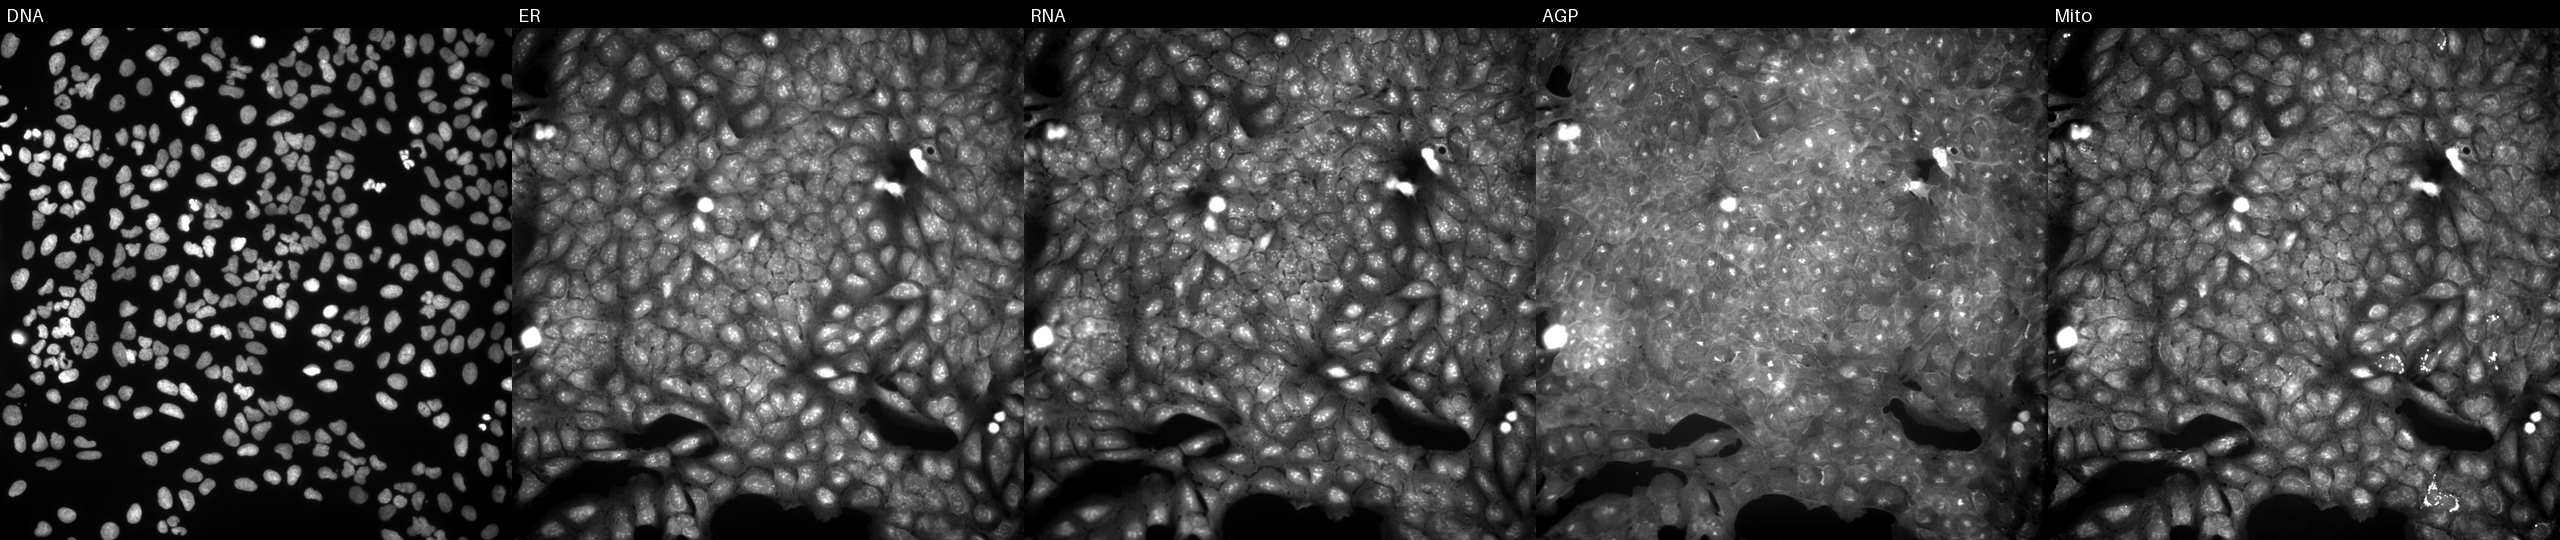
Five-channel Cell Painting image of U2OS cells perturbed with a small-molecule compound. From left to right: DNA, ER, RNA, AGP, and Mito.